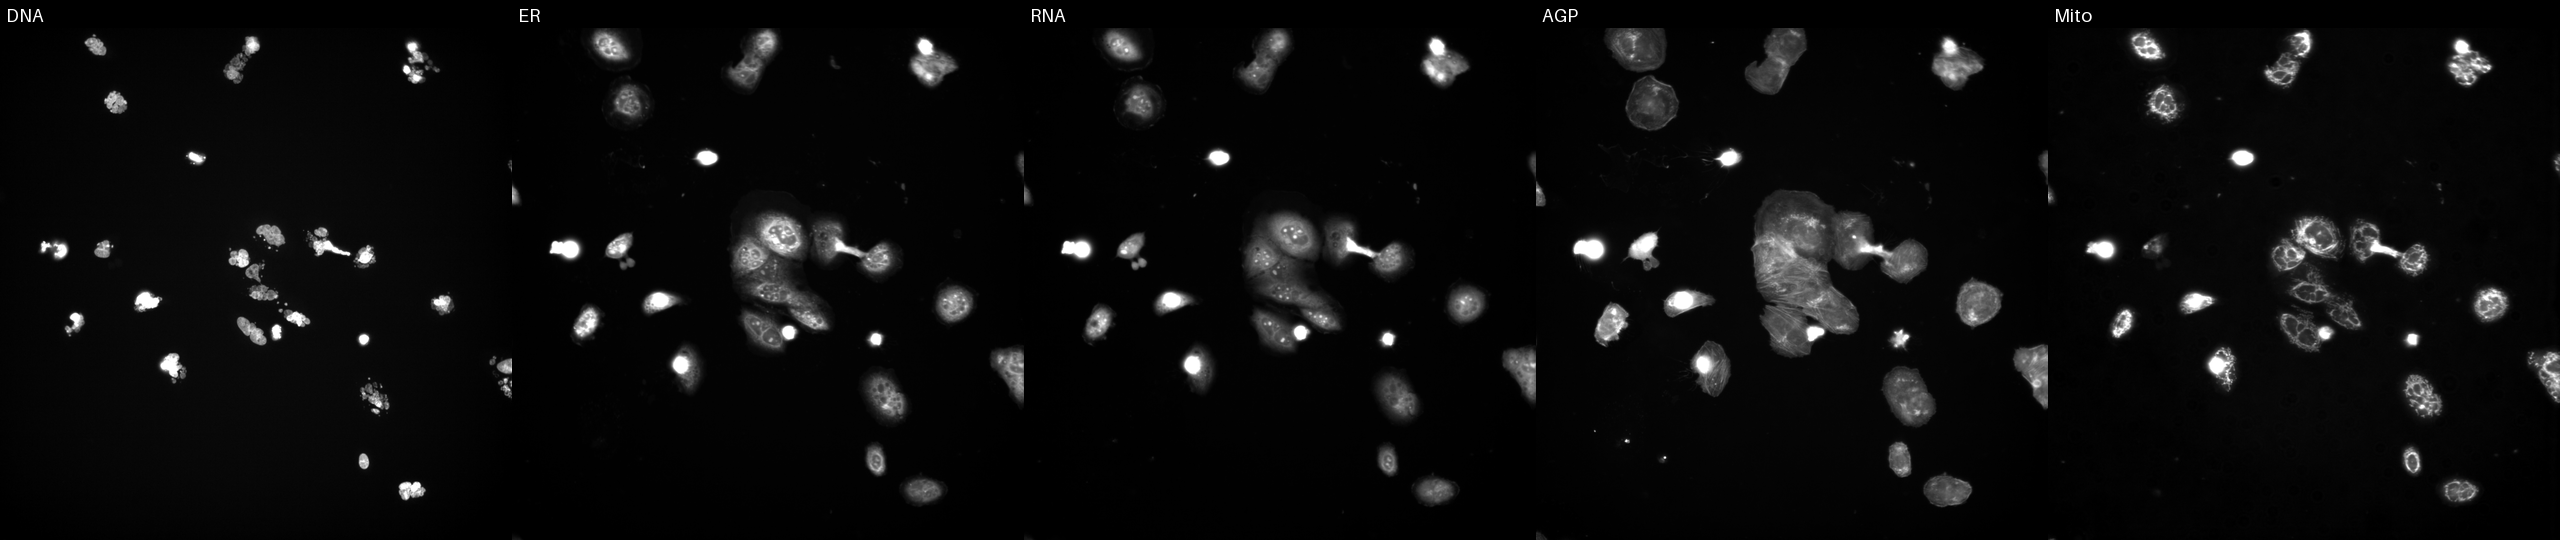
Five-channel Cell Painting image of U2OS cells treated with a small-molecule compound (InChIKey FABUFPQFXZVHFB-UHFFFAOYSA-N) (JUMP id JCP2022_019314). Panels show, left to right, DNA (nuclei); ER (endoplasmic reticulum); RNA (nucleoli and cytoplasmic RNA); AGP (actin cytoskeleton, Golgi, and plasma membrane); Mito (mitochondria).